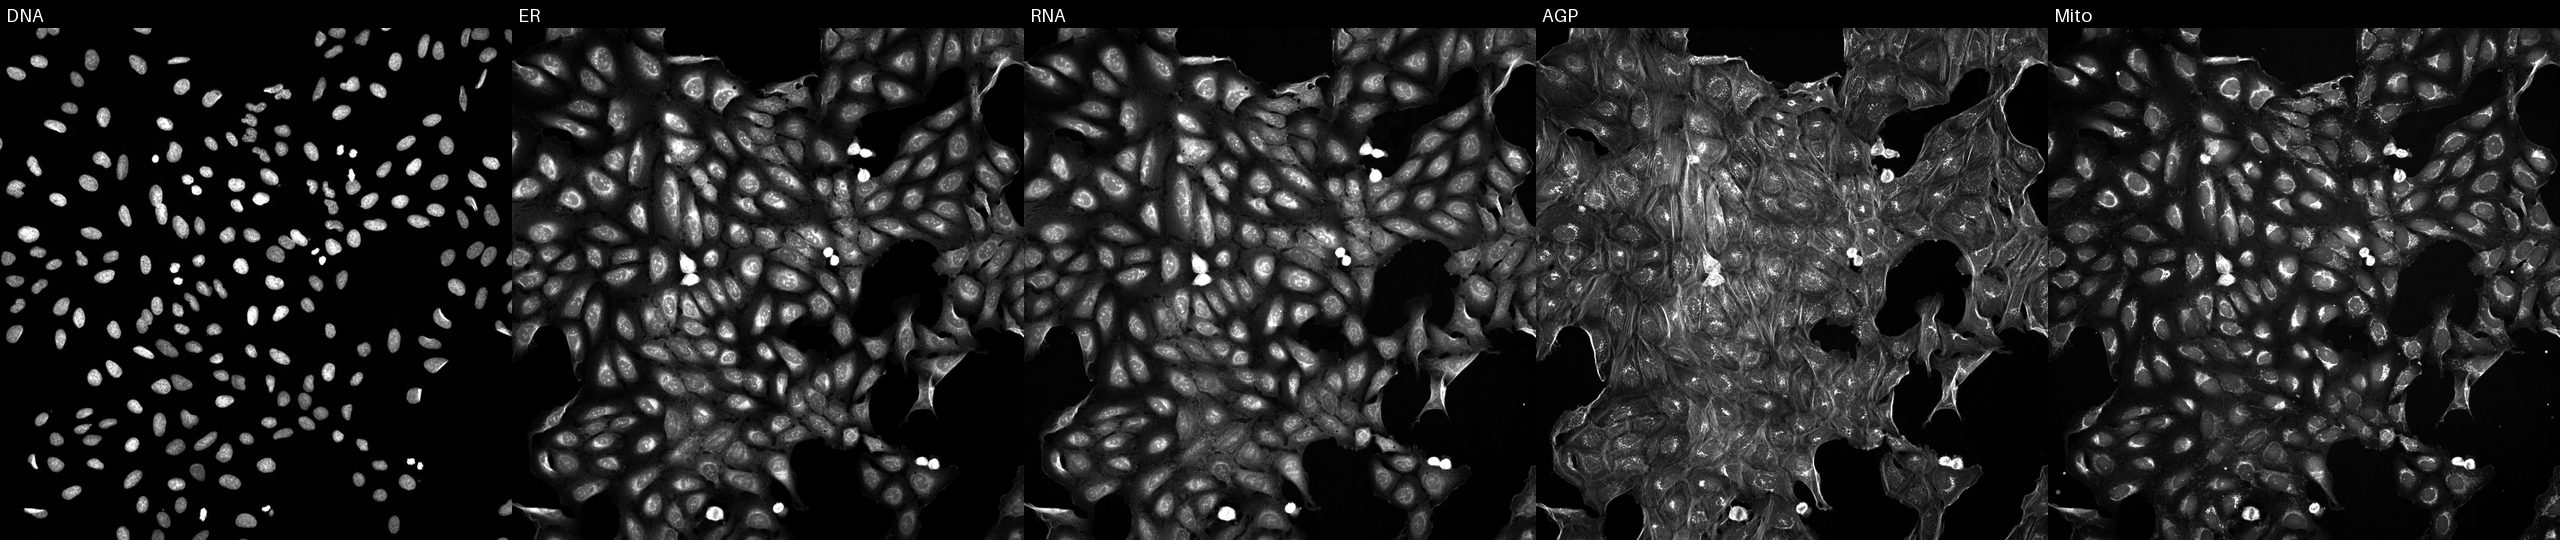
JUMP Cell Painting — TARGET2 plate. U2OS cells exposed to DMSO alone as a negative control. Channels (left→right): DNA (nuclei); ER (endoplasmic reticulum); RNA (nucleoli and cytoplasmic RNA); AGP (actin cytoskeleton, Golgi, and plasma membrane); Mito (mitochondria).